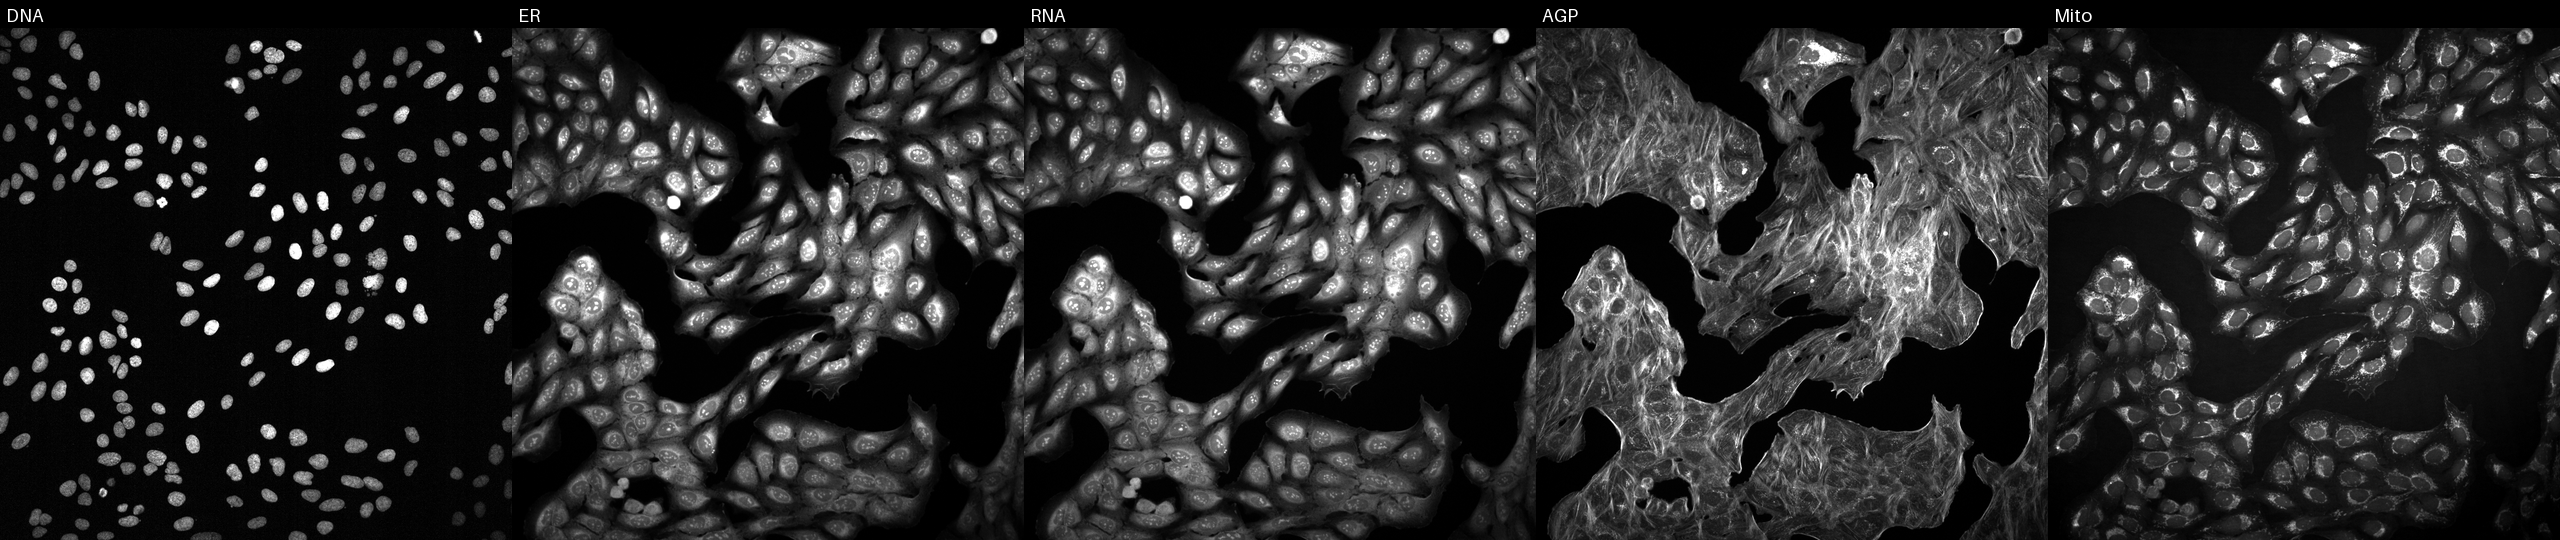
High-content fluorescence microscopy (Cell Painting). Cell line: U2OS. Perturbation: exposed to the positive-control compound aloxistatin (JUMP id JCP2022_085227). The five panels, left to right, show DNA, ER, RNA, AGP, and Mito. Source 2, plate 1053601756, well A01.